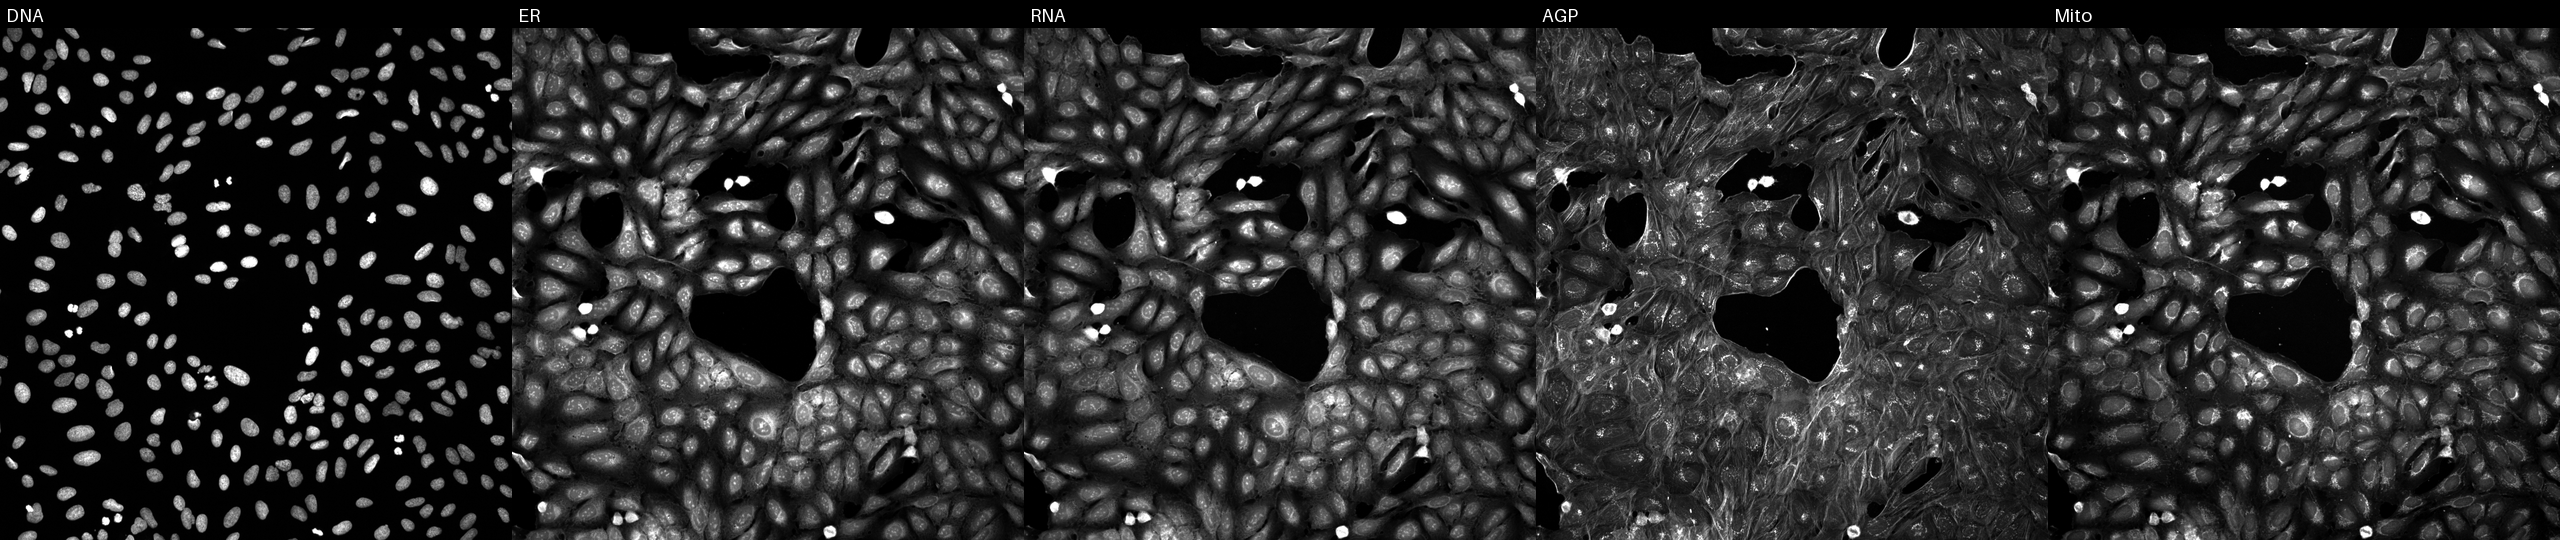
JUMP Cell Painting — COMPOUND plate. U2OS cells treated with a small-molecule compound (InChIKey VNHMRHAJBHHWIB-UHFFFAOYSA-N) [SMILES: Cc1ccc(N=c2nc(C)cc(N3CCN(S(=O)(=O)c4ccc5c(c4)OCCO5)CC3)[nH]2)cc1] (JUMP id JCP2022_095073). The five panels, left to right, show Hoechst 33342, concanavalin A, SYTO 14, phalloidin and WGA, MitoTracker. Source 5, plate APTJUM106, well C09.